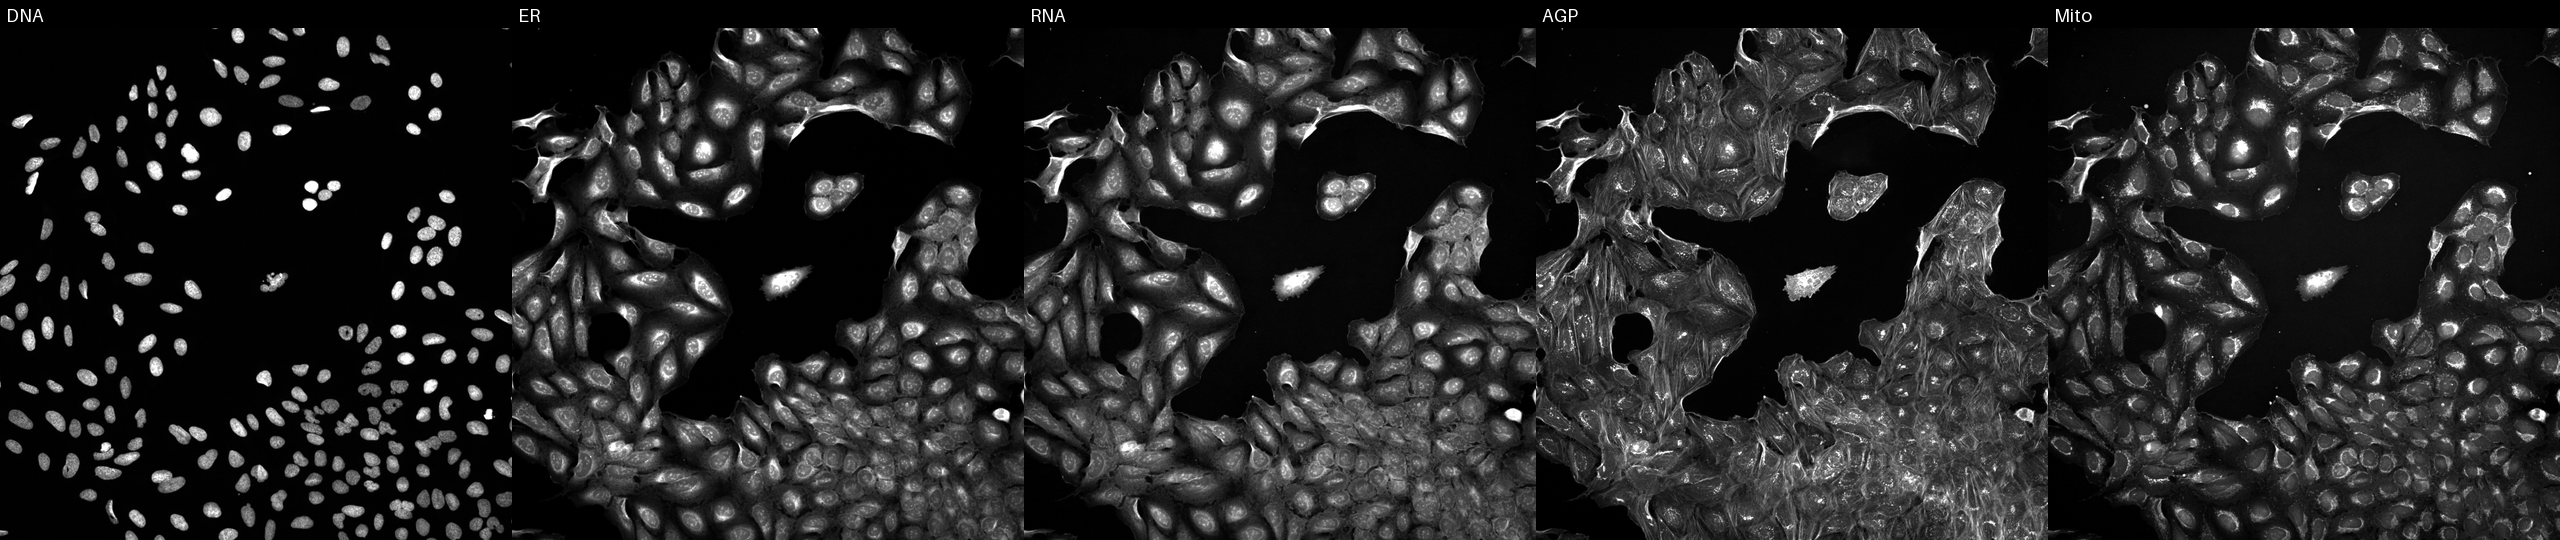
Five-channel Cell Painting image of U2OS cells treated with a small-molecule compound [SMILES: N=C(NCc1ccccc1)NC(=O)c1nc(Cl)c(=N)[nH]c1N]. From left to right: Hoechst 33342, concanavalin A, SYTO 14, phalloidin and WGA, MitoTracker.